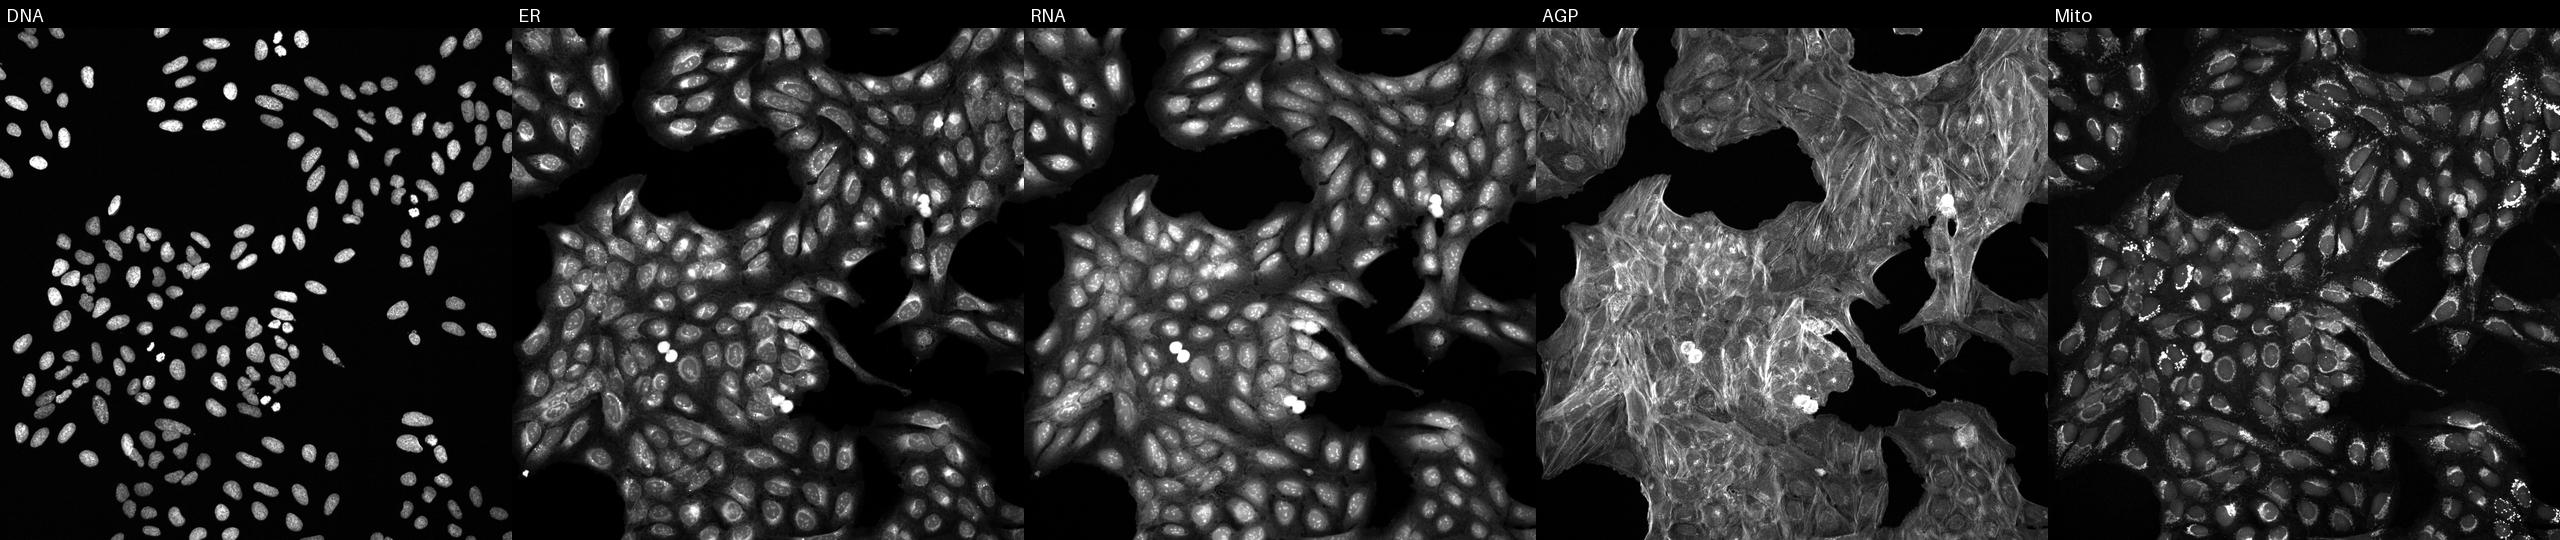
High-content fluorescence microscopy (Cell Painting). Cell line: U2OS. Perturbation: treated with a small-molecule compound (JUMP id JCP2022_051835). From left to right: DNA (nuclei); ER (endoplasmic reticulum); RNA (nucleoli and cytoplasmic RNA); AGP (actin cytoskeleton, Golgi, and plasma membrane); Mito (mitochondria). Source 6, plate 110000293083, well B07.